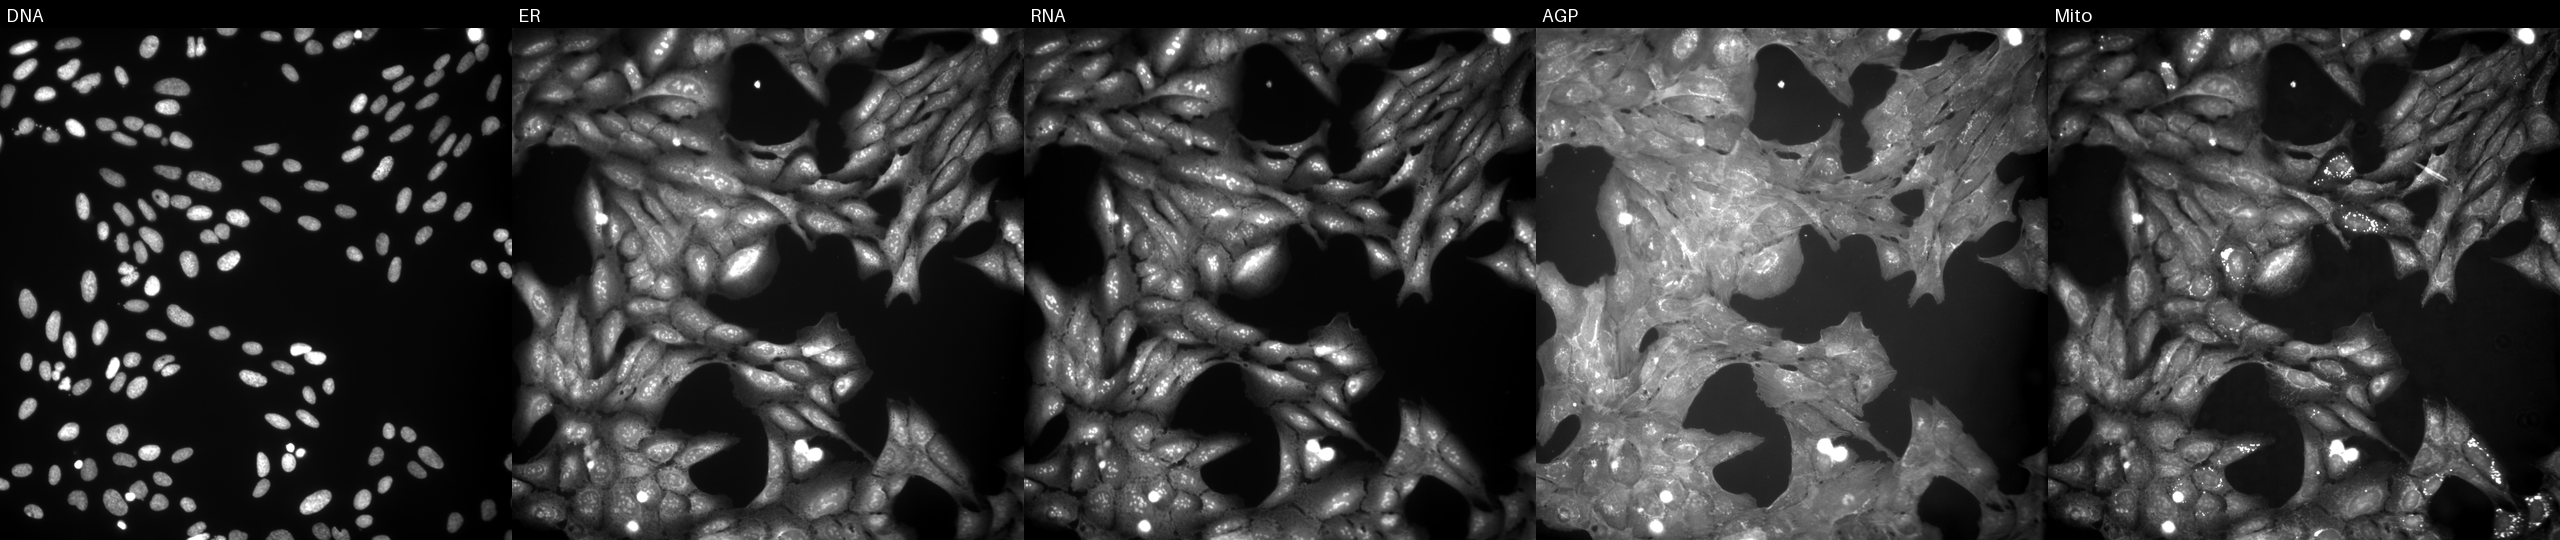
JUMP Cell Painting — COMPOUND plate. U2OS cells treated with a small-molecule compound (JUMP id JCP2022_034848). From left to right: Hoechst 33342, concanavalin A, SYTO 14, phalloidin and WGA, MitoTracker.